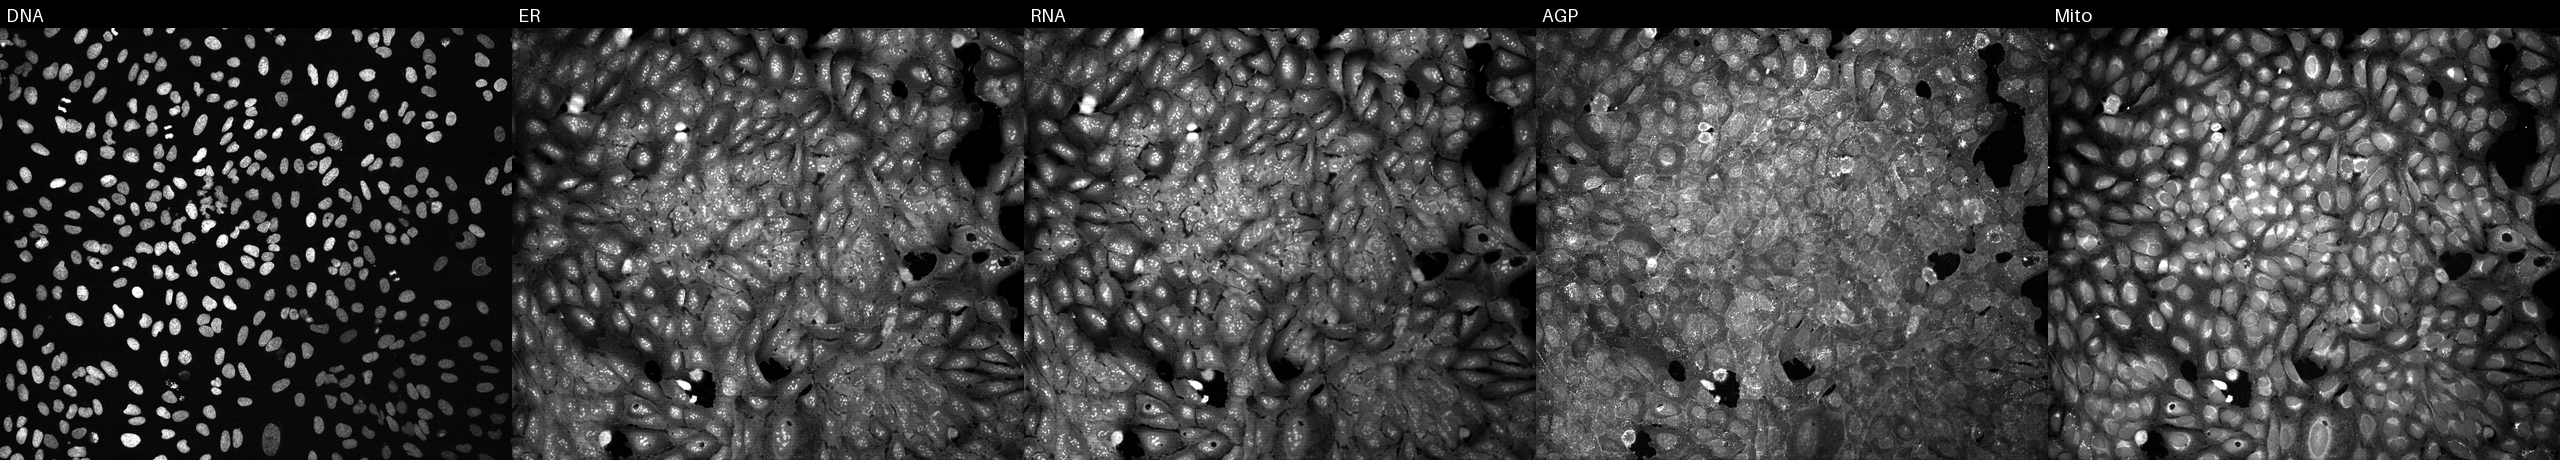
High-content fluorescence microscopy (Cell Painting). Cell line: U2OS. Perturbation: with PITPNM3 knocked out by CRISPR (JUMP id JCP2022_805186). The five panels, left to right, show DNA, ER, RNA, AGP, and Mito.